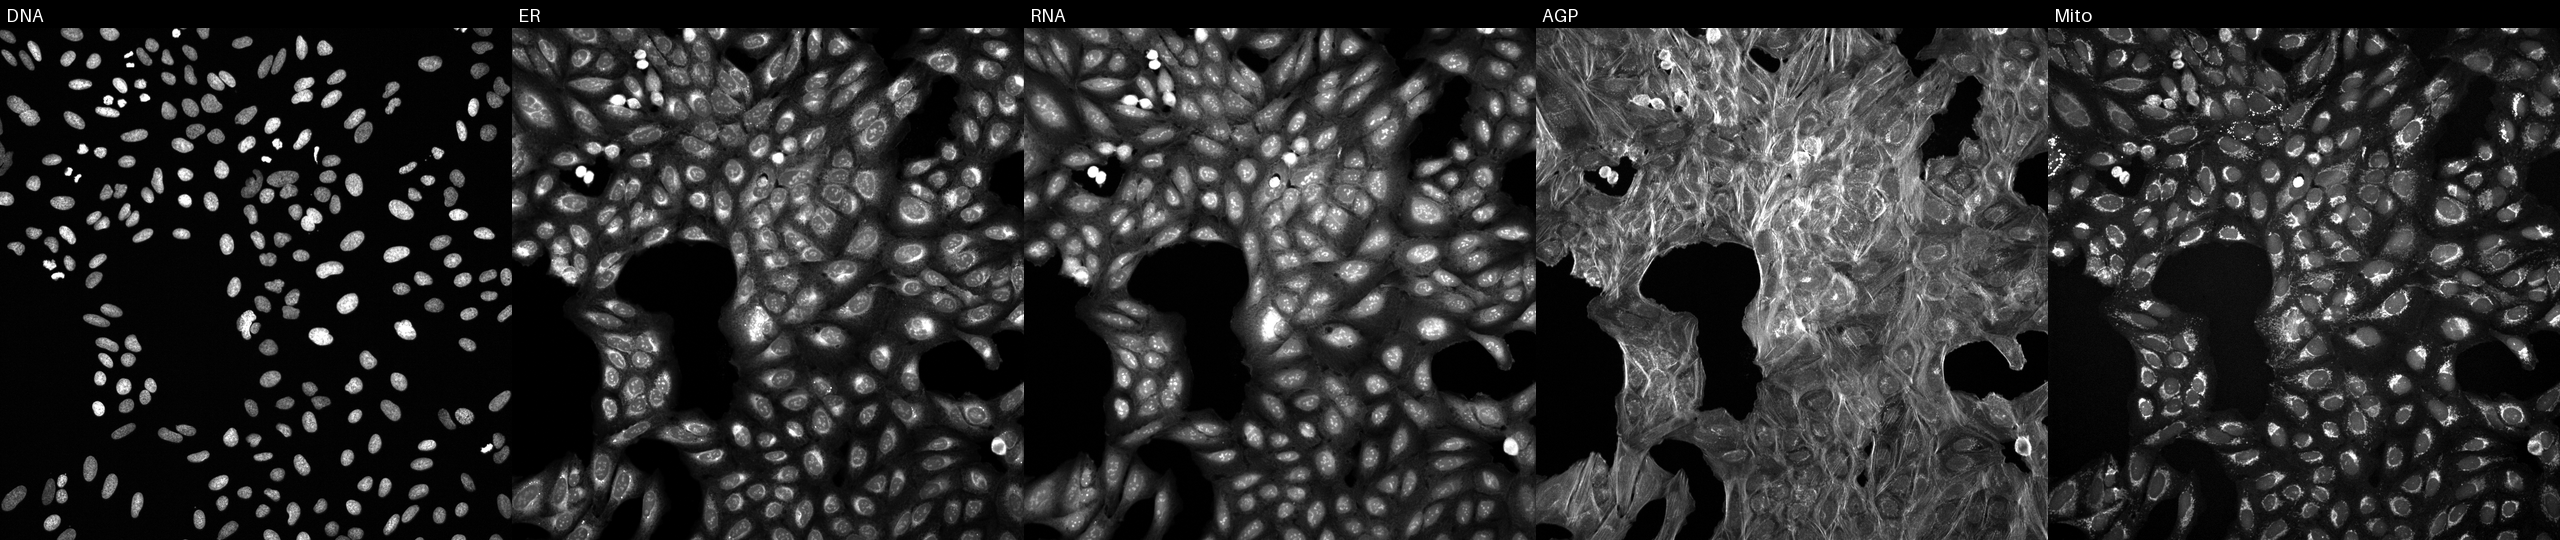
Five-channel Cell Painting image of U2OS cells perturbed with a small-molecule compound (InChIKey HRJLFDRVTDRIHZ-UHFFFAOYSA-N) (JUMP id JCP2022_032078). The five panels, left to right, show Hoechst 33342, concanavalin A, SYTO 14, phalloidin and WGA, MitoTracker.